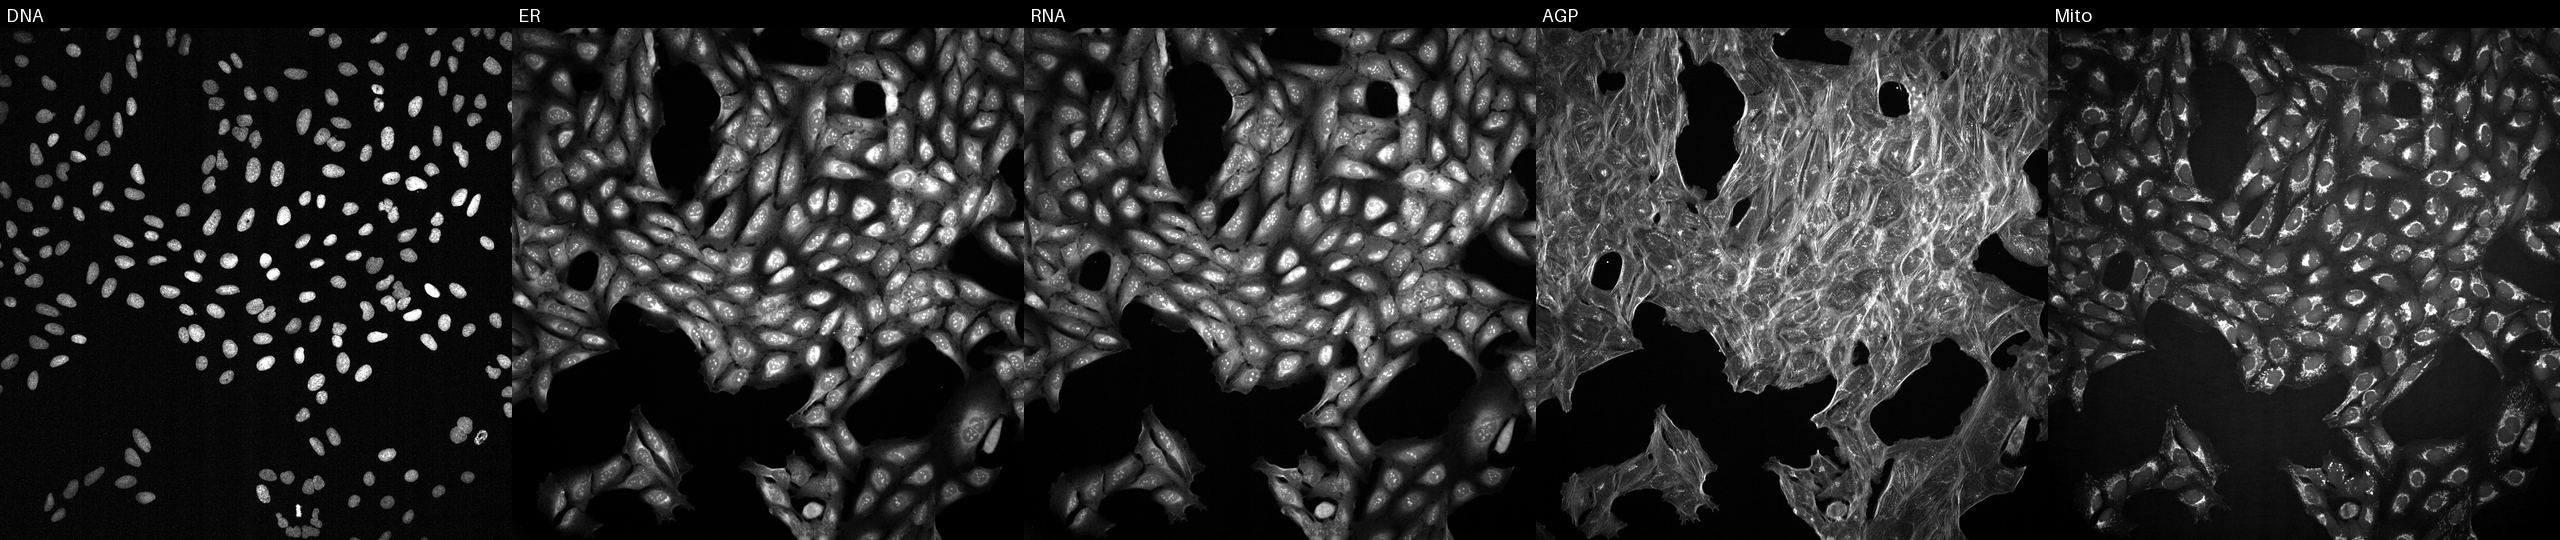
Five-channel Cell Painting image of U2OS cells treated with DMSO vehicle only (negative control). From left to right: Hoechst 33342, concanavalin A, SYTO 14, phalloidin and WGA, MitoTracker. Source 2, plate 1053599503, well G16.